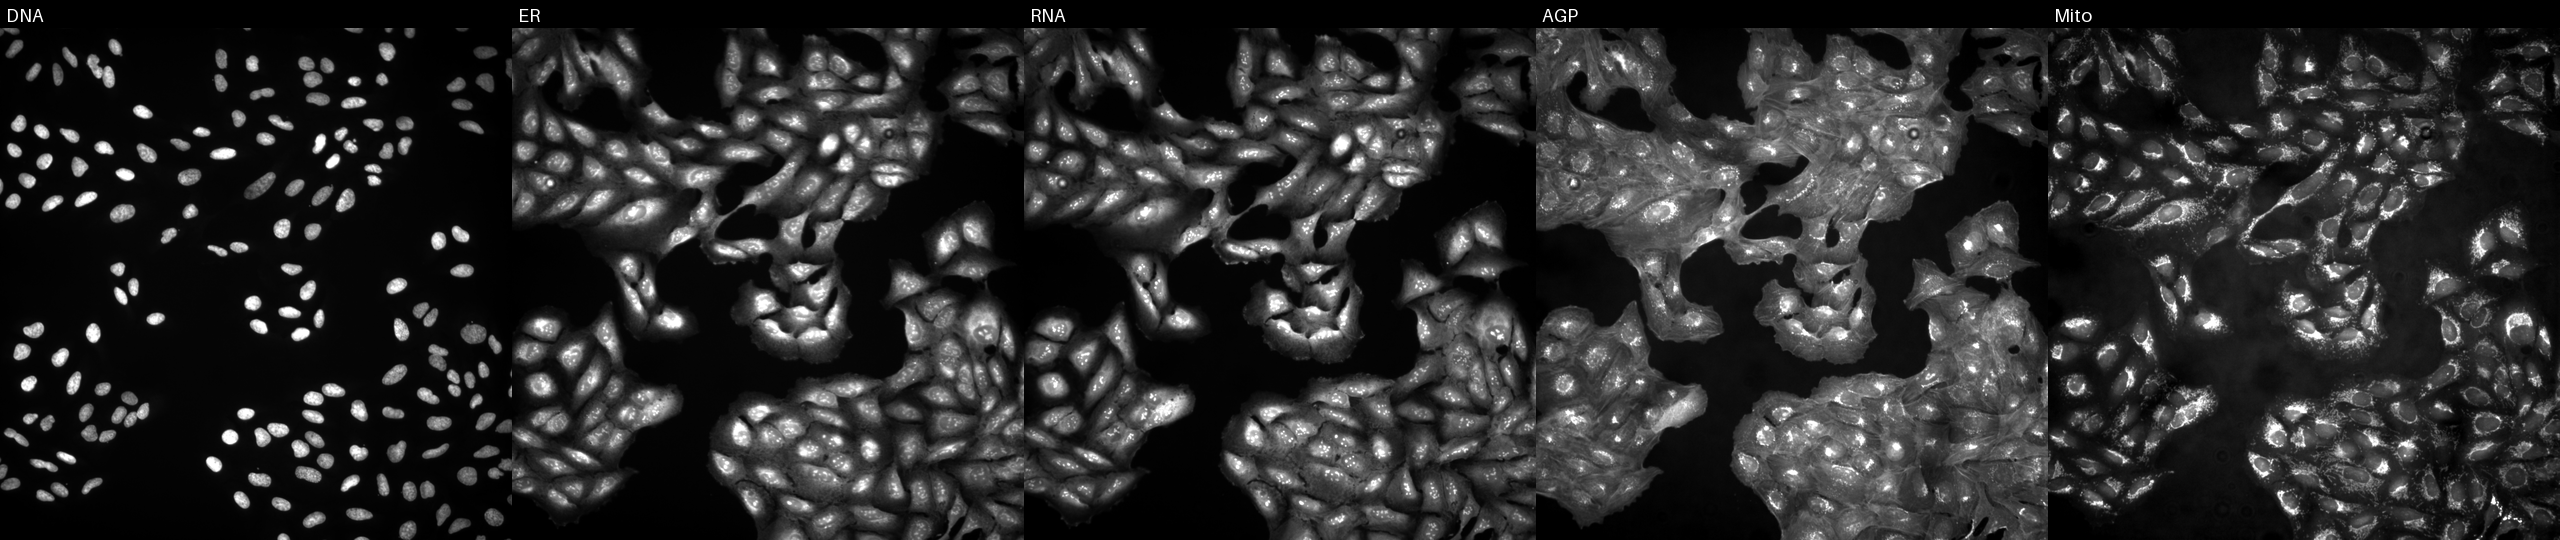
This image strip shows the five Cell Painting channels for a single field of U2OS cells untreated (empty-well control) (JUMP id JCP2022_999999). Panels show, left to right, DNA (nuclei); ER (endoplasmic reticulum); RNA (nucleoli and cytoplasmic RNA); AGP (actin cytoskeleton, Golgi, and plasma membrane); Mito (mitochondria).